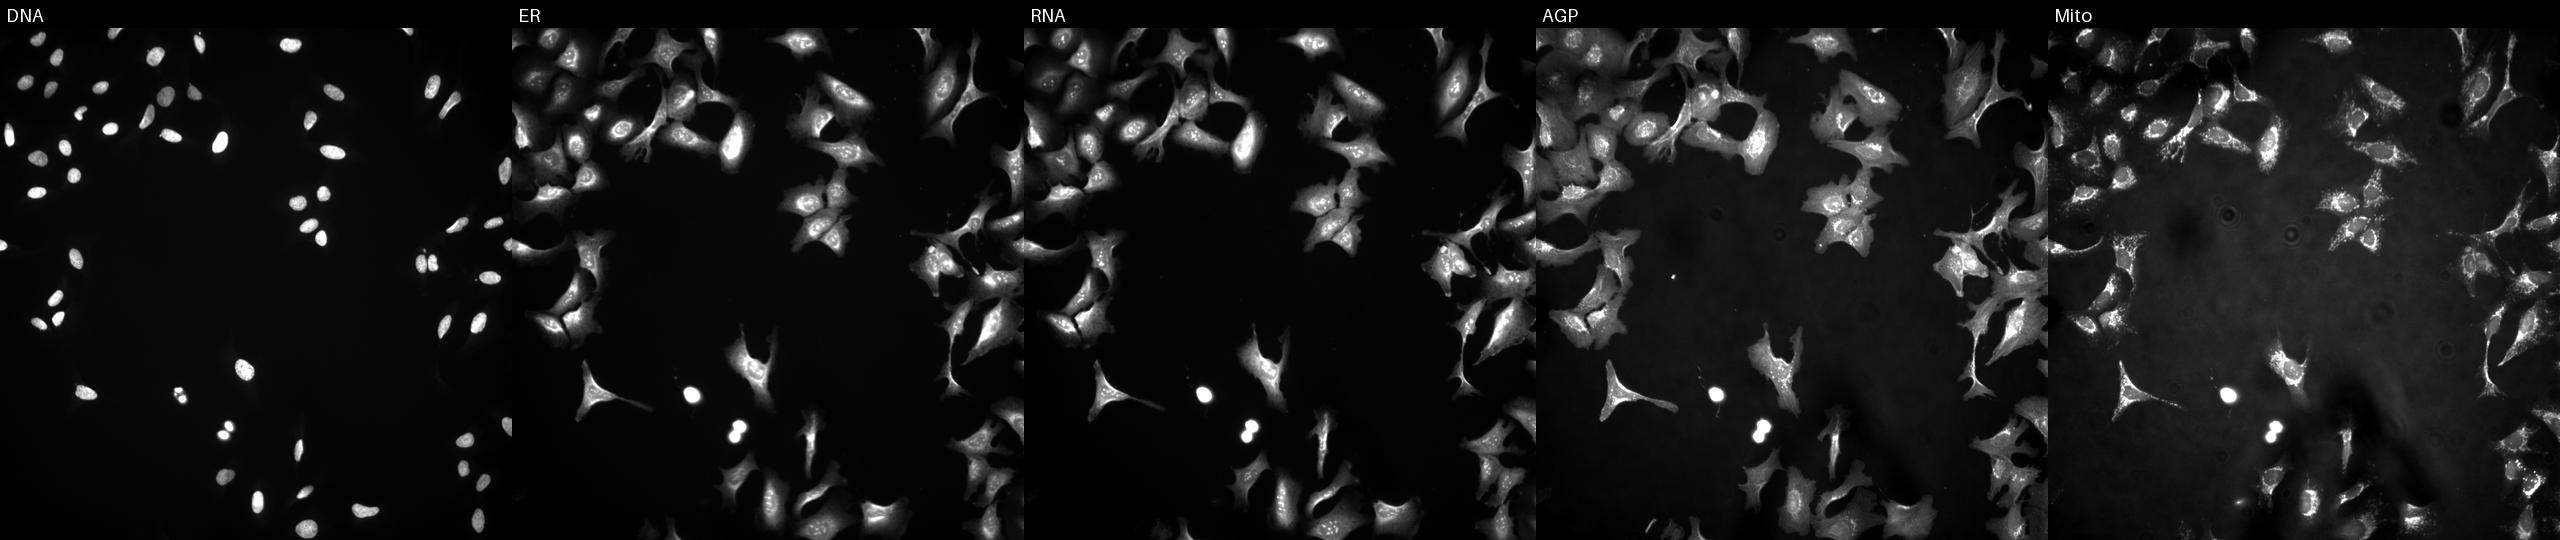
High-content fluorescence microscopy (Cell Painting). Cell line: U2OS. Perturbation: in an empty control well (no perturbation). Channels (left→right): DNA (nuclei); ER (endoplasmic reticulum); RNA (nucleoli and cytoplasmic RNA); AGP (actin cytoskeleton, Golgi, and plasma membrane); Mito (mitochondria).